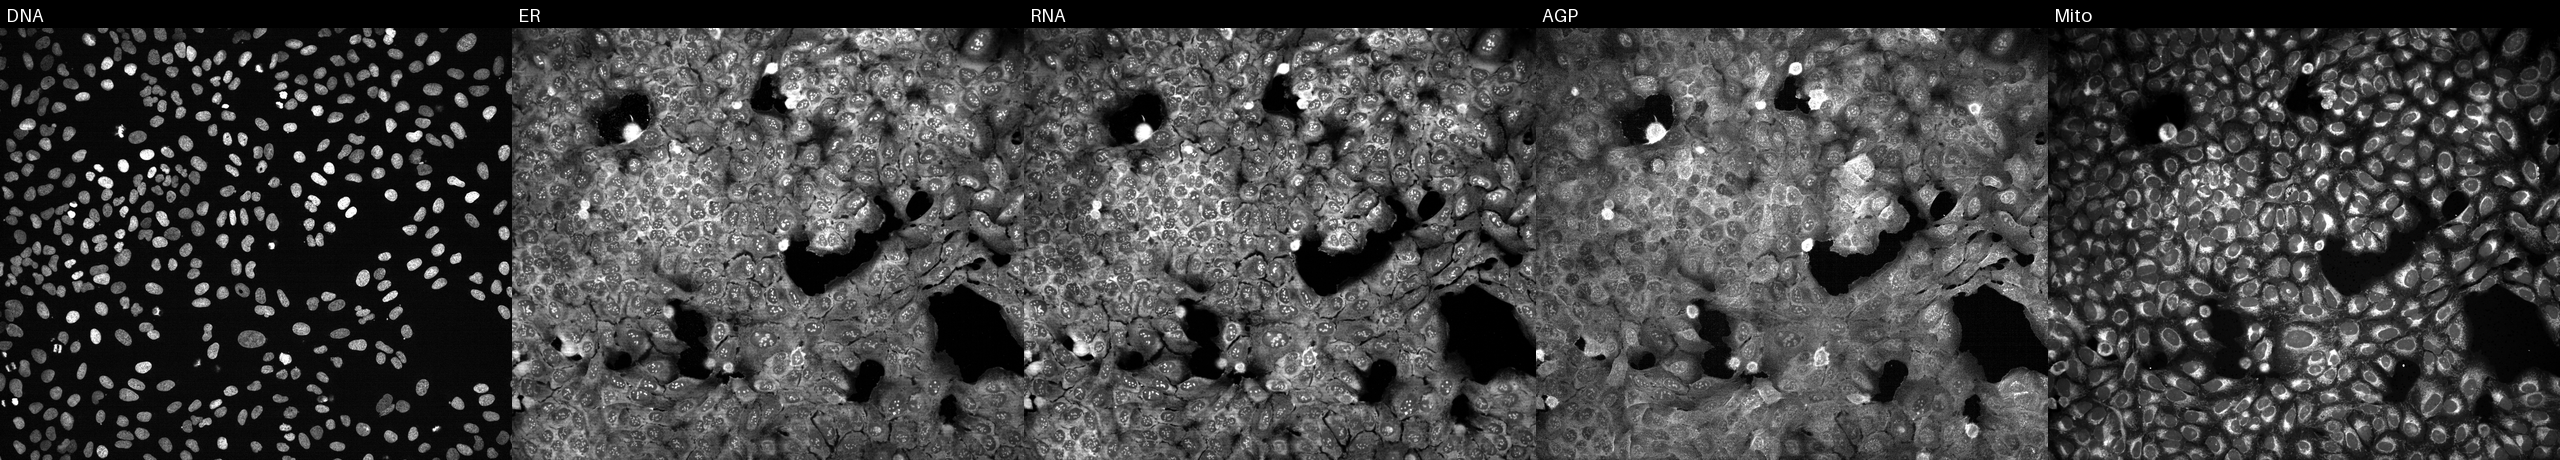
U2OS cells, Cell Painting assay, following CRISPR knockout of DAD1. From left to right: DNA, ER, RNA, AGP, and Mito. Each panel is percentile-stretched 16-bit fluorescence.